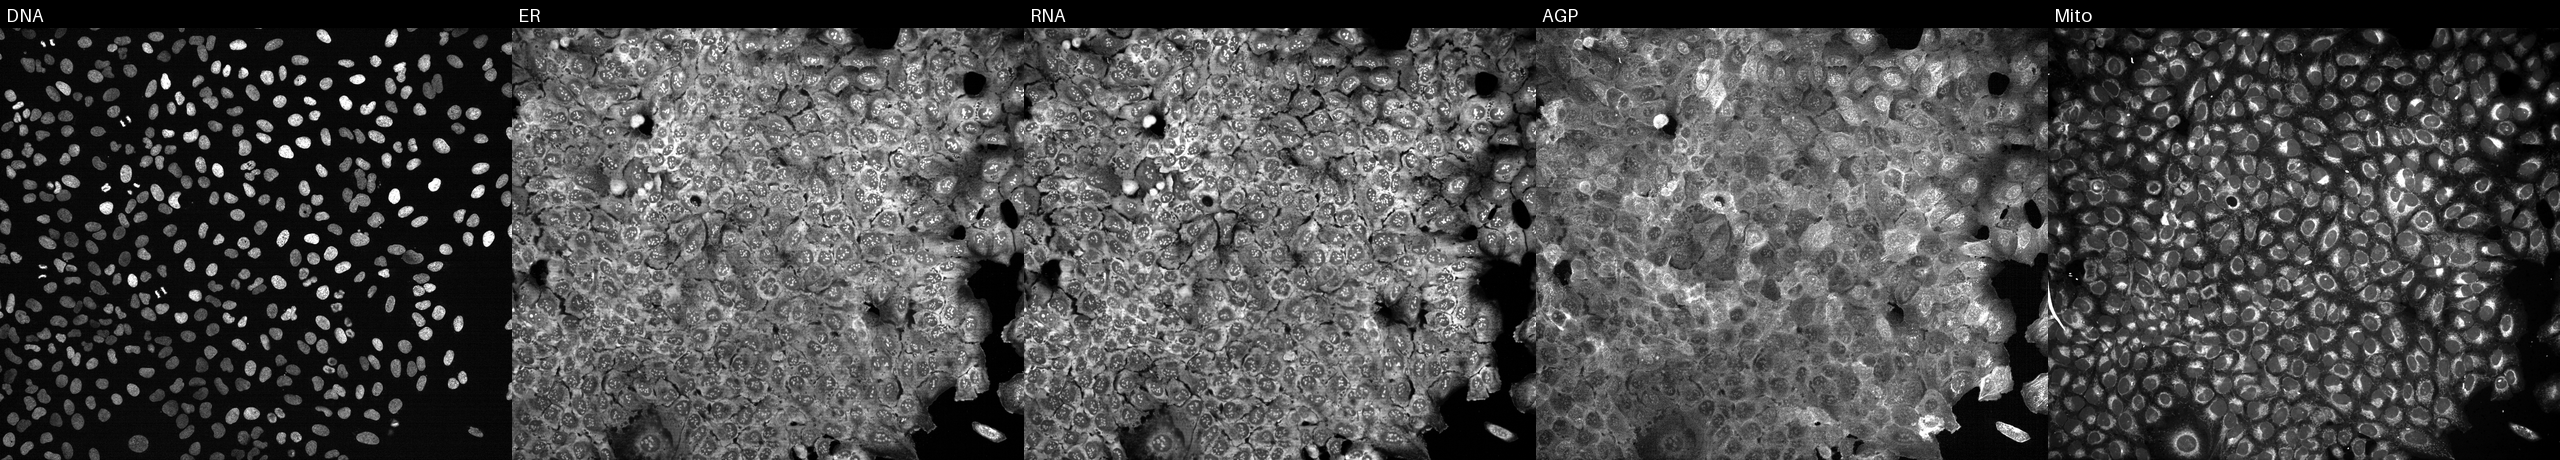
U2OS cells, Cell Painting assay, with a non-targeting CRISPR guide (negative control). The five panels, left to right, show DNA, ER, RNA, AGP, and Mito. Each panel is percentile-stretched 16-bit fluorescence. Source 13, plate CP-CC9-R2-01, well M02.